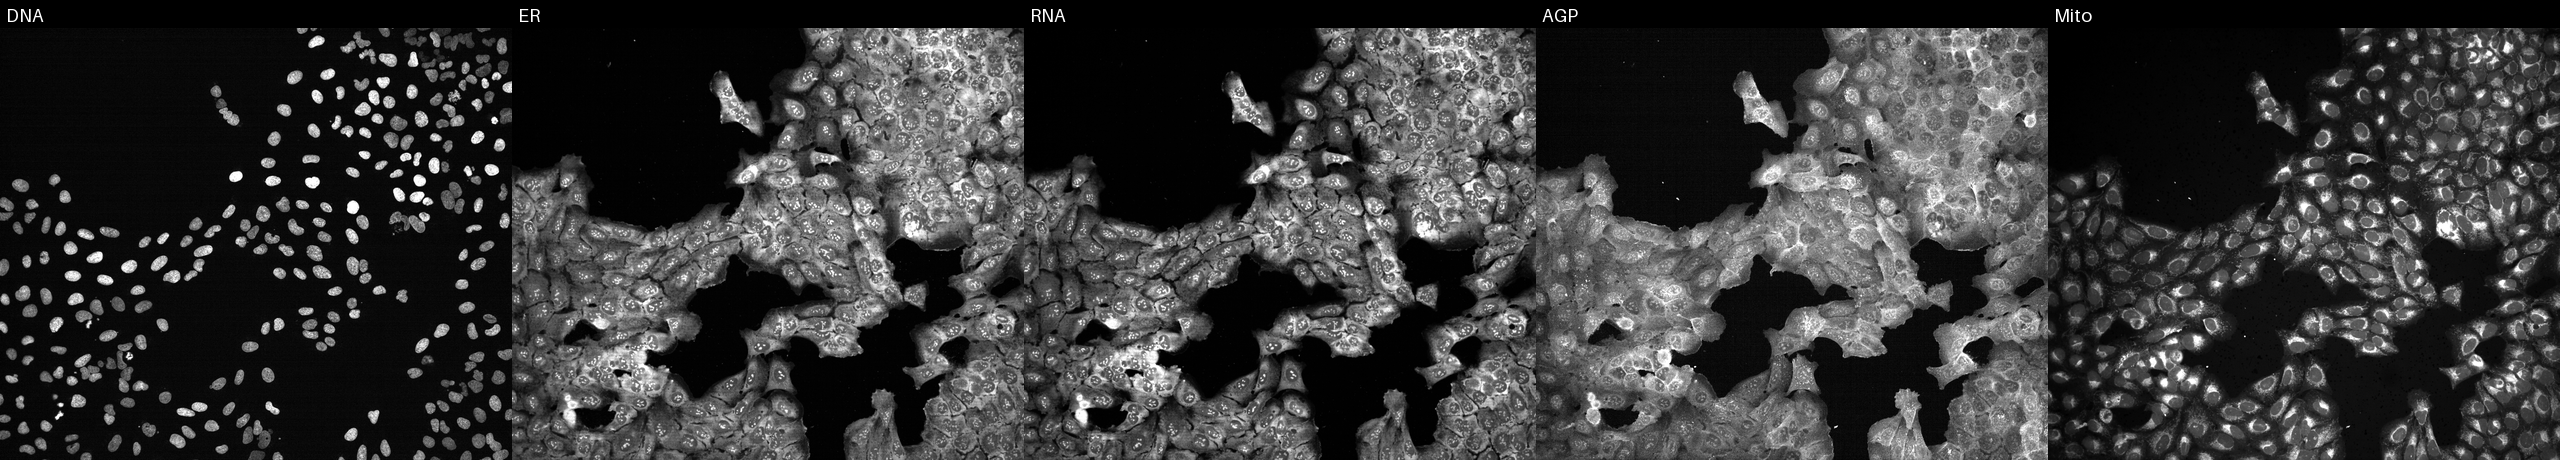
This image strip shows the five Cell Painting channels for a single field of U2OS cells with SFRP2 knocked out by CRISPR (JUMP id JCP2022_806297). The five panels, left to right, show DNA, ER, RNA, AGP, and Mito. Source 13, plate CP-CC9-R2-02, well K09.